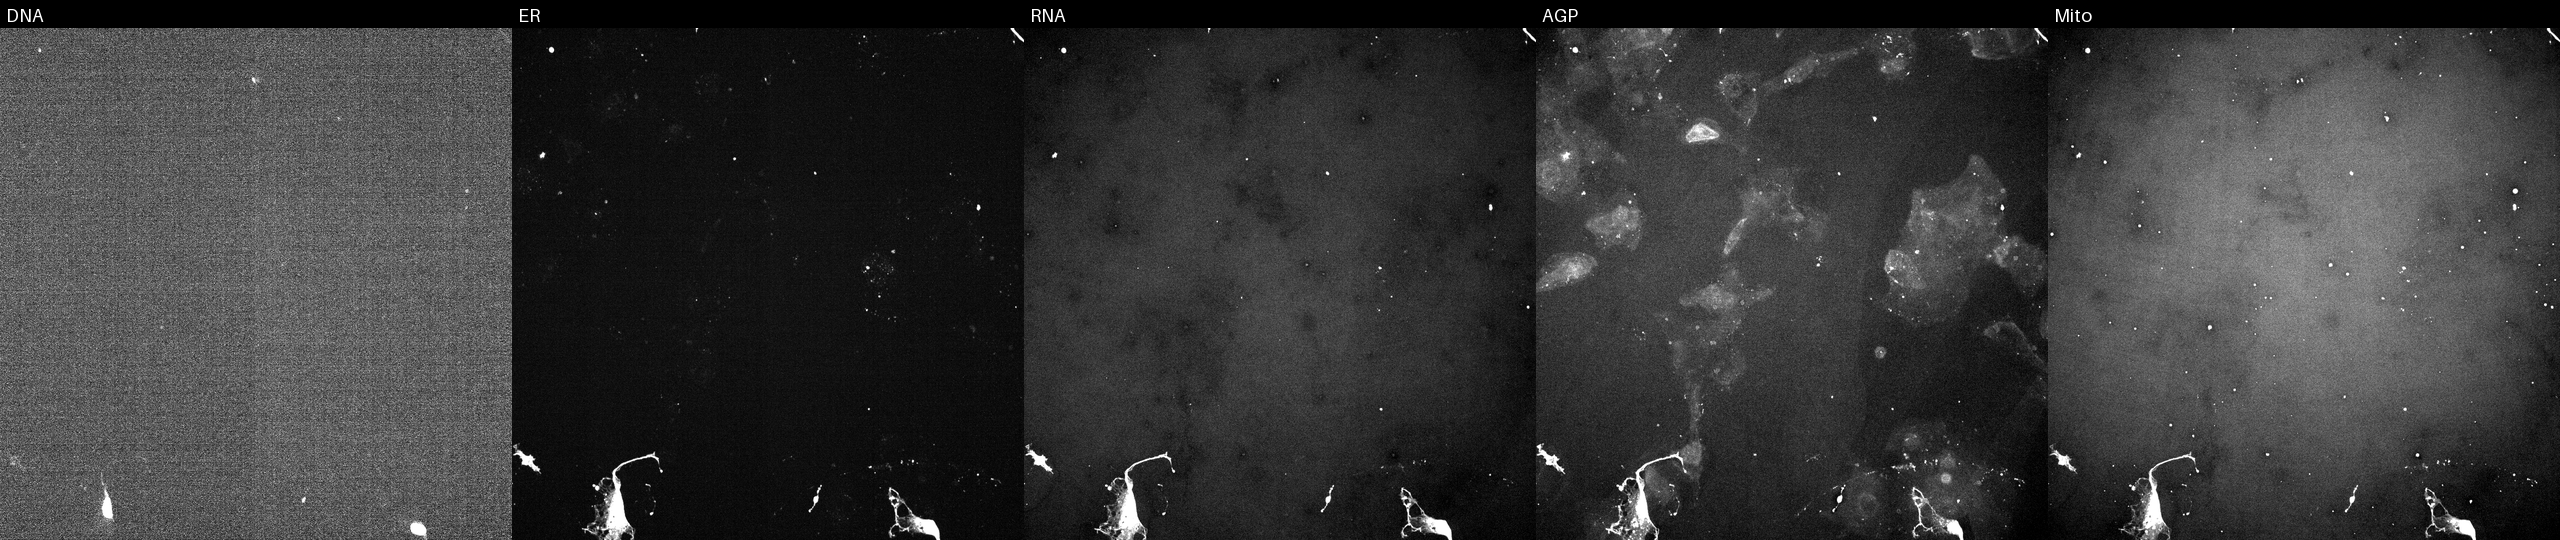
JUMP Cell Painting — TARGET2 plate. U2OS cells treated with a small-molecule compound (InChIKey PBCZSGKMGDDXIJ-UHFFFAOYSA-N). The five panels, left to right, show DNA, ER, RNA, AGP, and Mito.